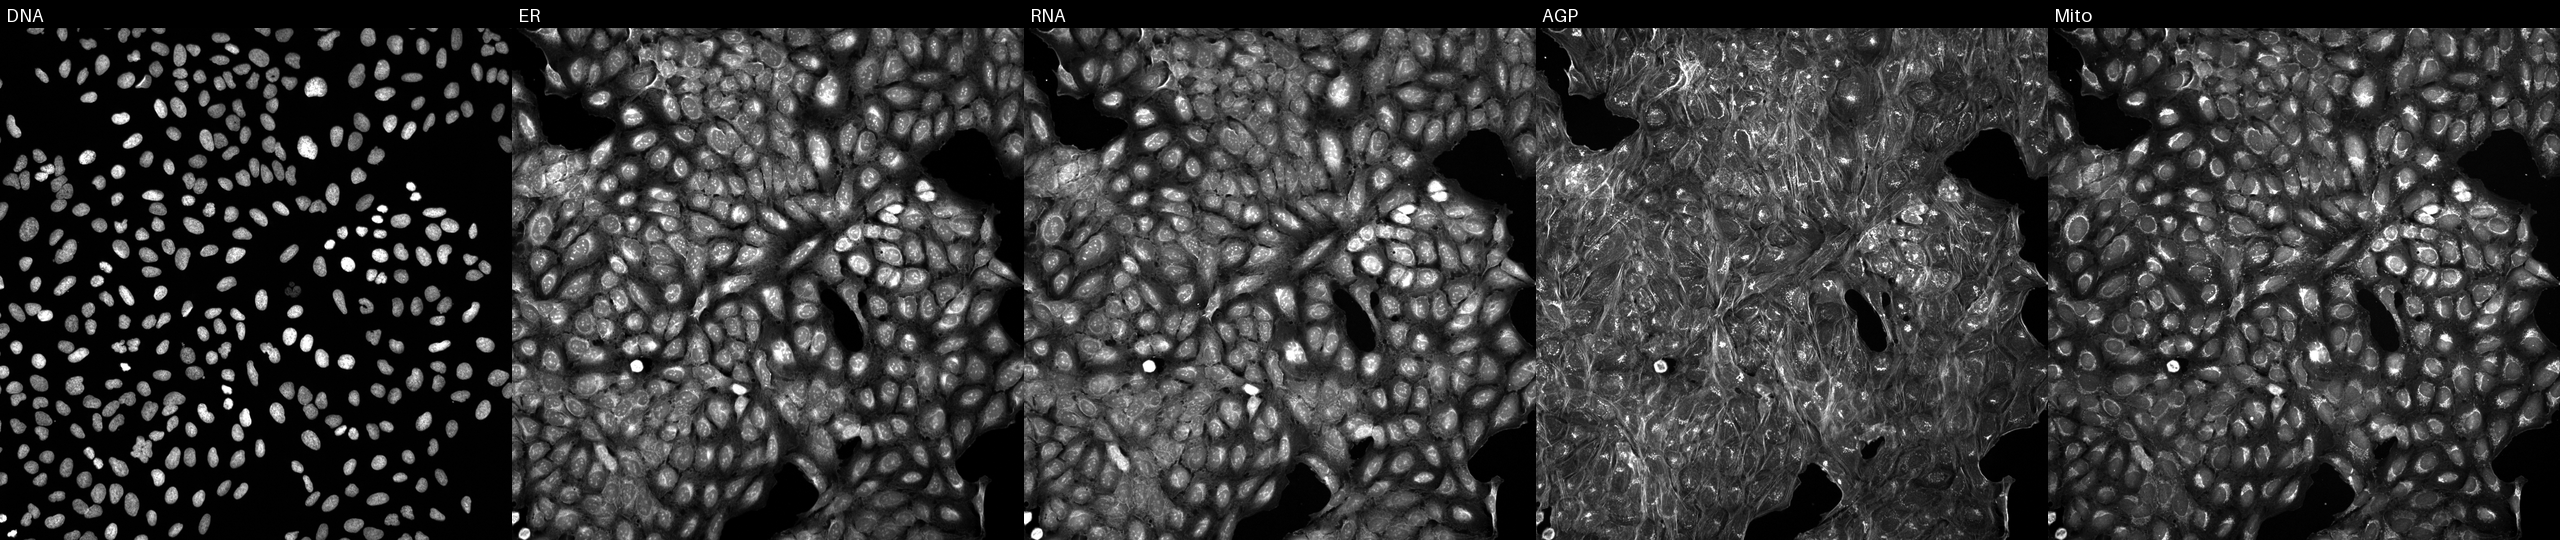
The five panels, left to right, show DNA (nuclei); ER (endoplasmic reticulum); RNA (nucleoli and cytoplasmic RNA); AGP (actin cytoskeleton, Golgi, and plasma membrane); Mito (mitochondria). U2OS osteosarcoma cells perturbed with a small-molecule compound (InChIKey OKDXSAQWOURQLV-UHFFFAOYSA-N) [SMILES: O=C(Cn1cnnn1)N1CCCC(c2cc(C(F)(F)F)[nH]n2)C1]. Cell Painting assay, JUMP-CP dataset.